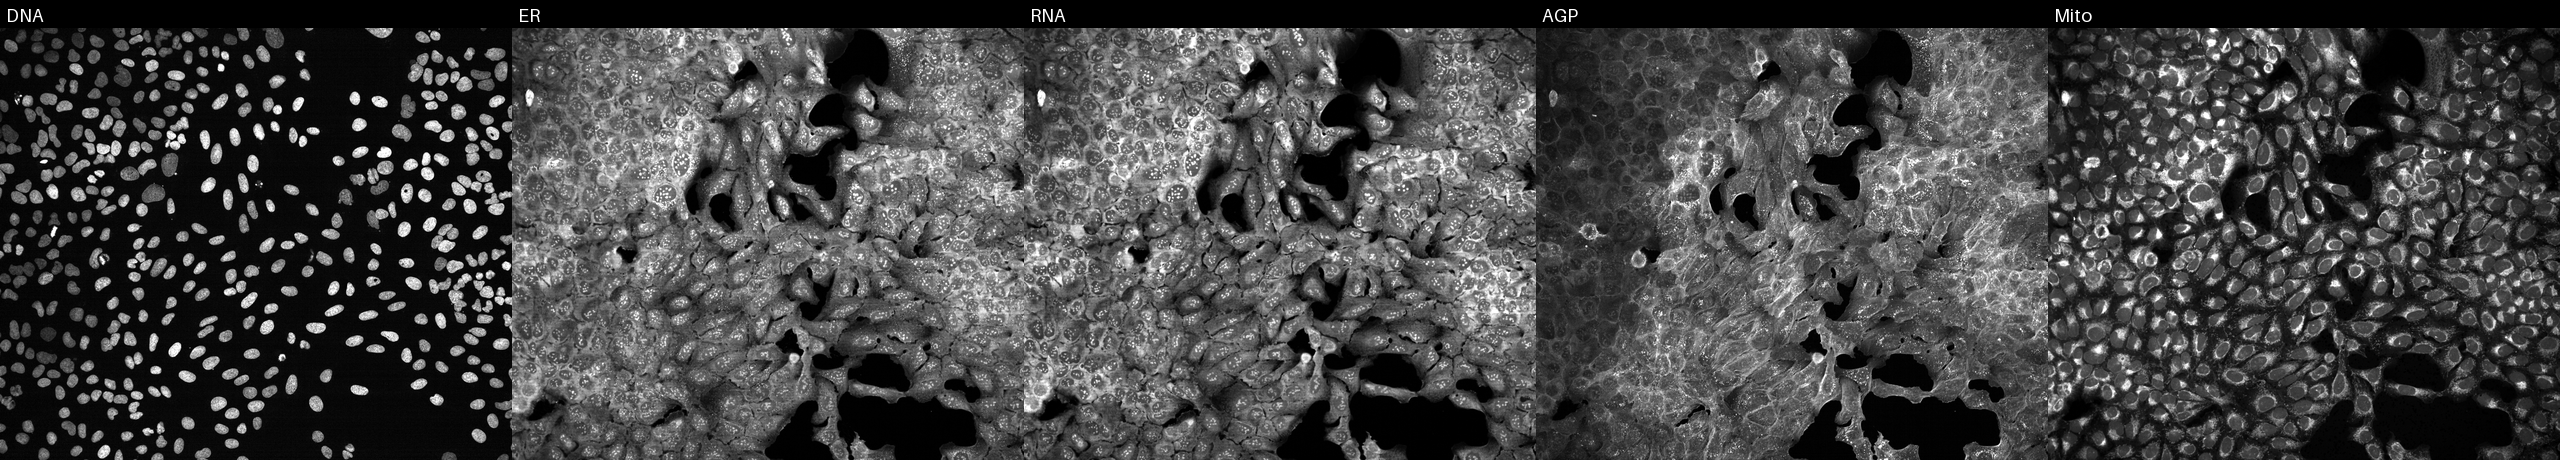
JUMP Cell Painting — CRISPR plate. U2OS cells treated with aloxistatin (positive-control compound) (JUMP id JCP2022_085227). From left to right: DNA, ER, RNA, AGP, and Mito.